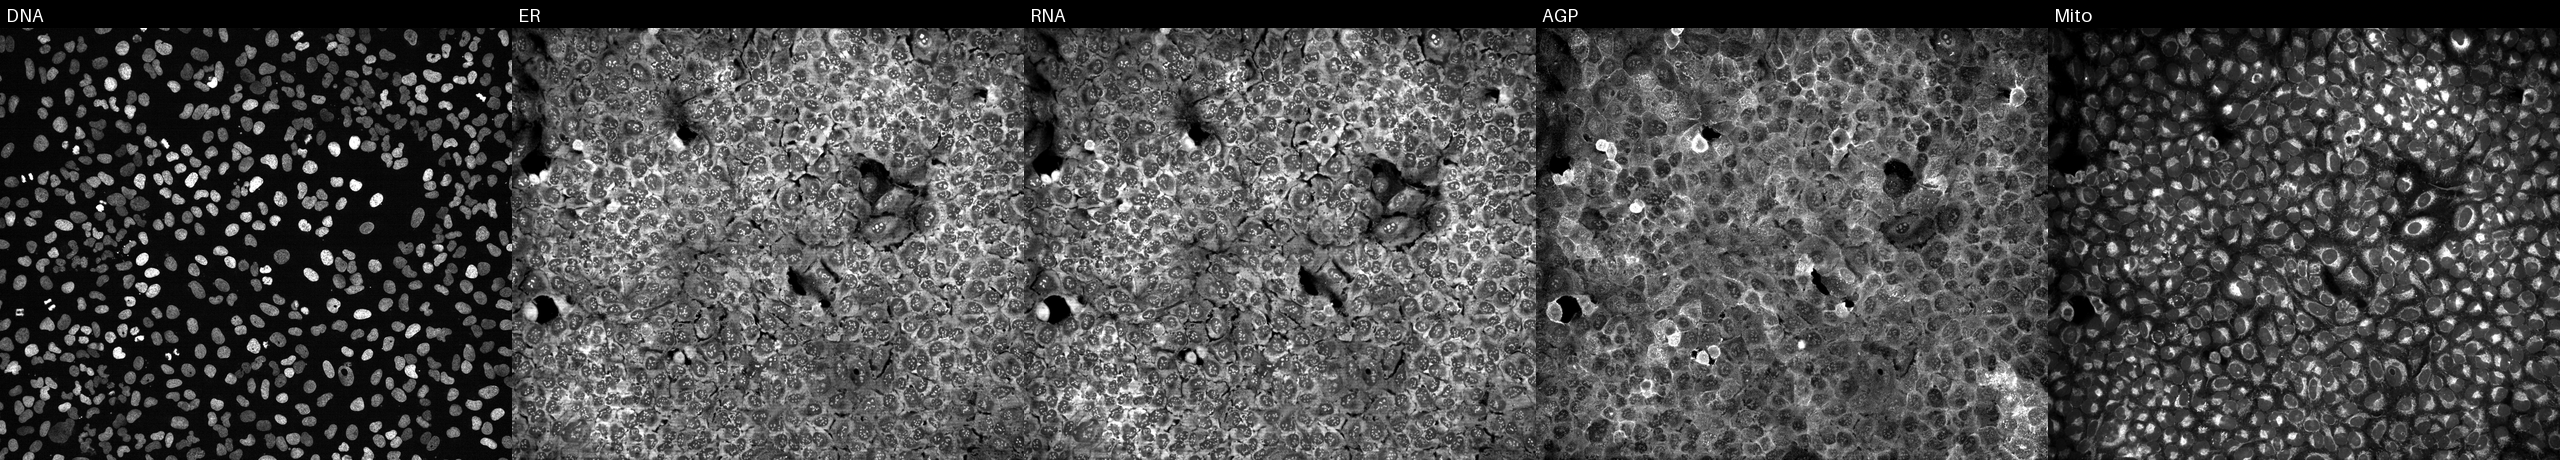
High-content fluorescence microscopy (Cell Painting). Cell line: U2OS. Perturbation: with PRLR knocked out by CRISPR (JUMP id JCP2022_805545). Panels show, left to right, DNA (nuclei); ER (endoplasmic reticulum); RNA (nucleoli and cytoplasmic RNA); AGP (actin cytoskeleton, Golgi, and plasma membrane); Mito (mitochondria). Source 13, plate CP-CC9-R2-02, well I09.